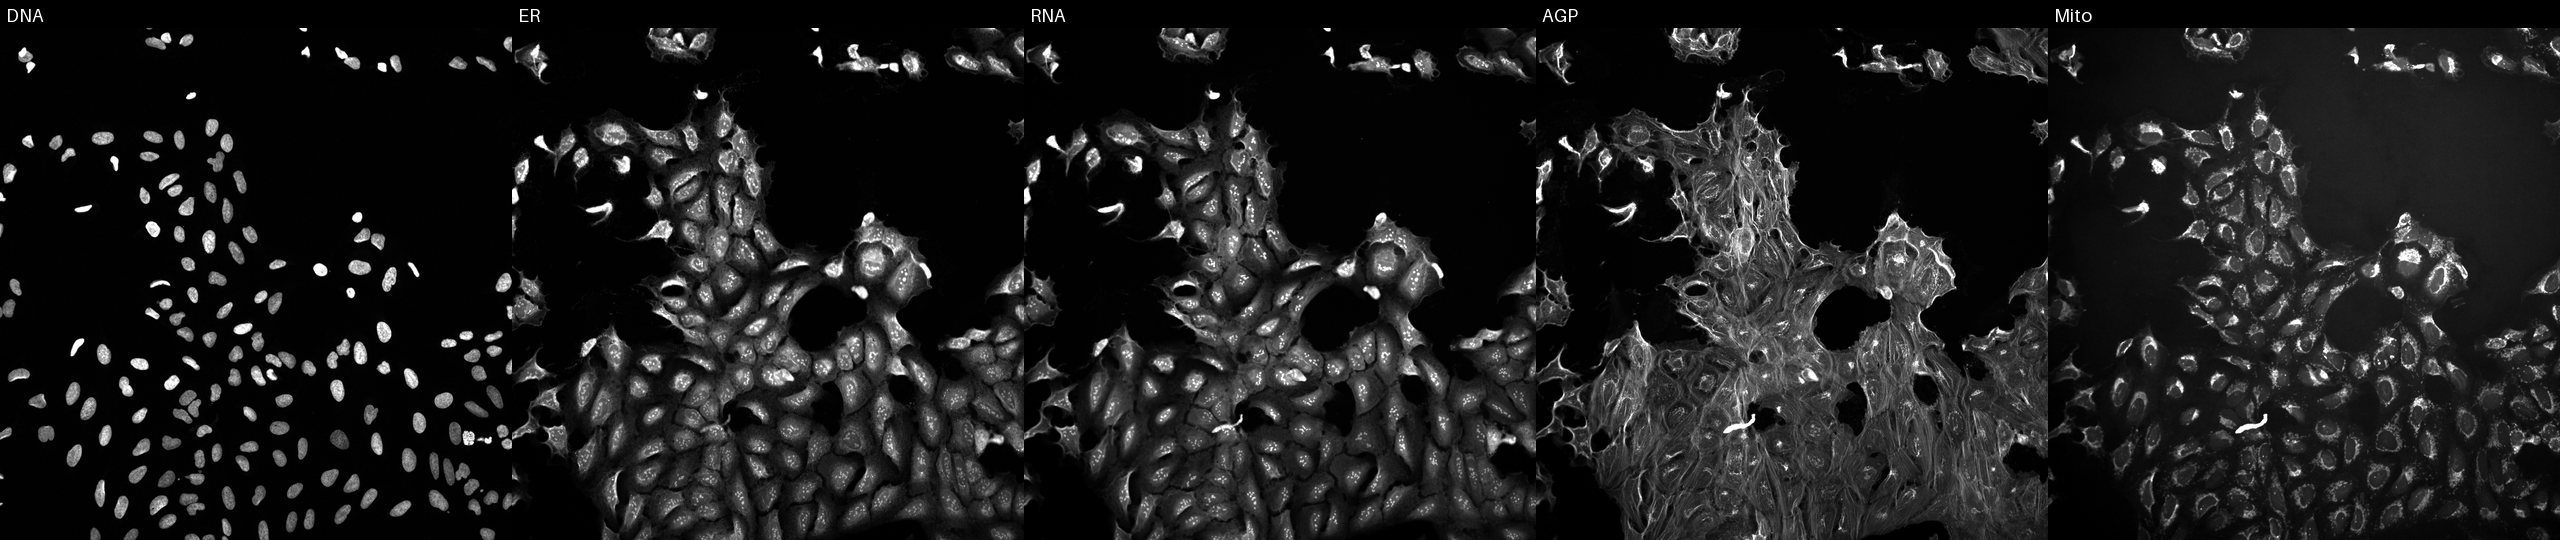
From left to right: DNA (nuclei); ER (endoplasmic reticulum); RNA (nucleoli and cytoplasmic RNA); AGP (actin cytoskeleton, Golgi, and plasma membrane); Mito (mitochondria). U2OS osteosarcoma cells treated with DMSO vehicle only (negative control) (JUMP id JCP2022_033924). Cell Painting assay, JUMP-CP dataset.